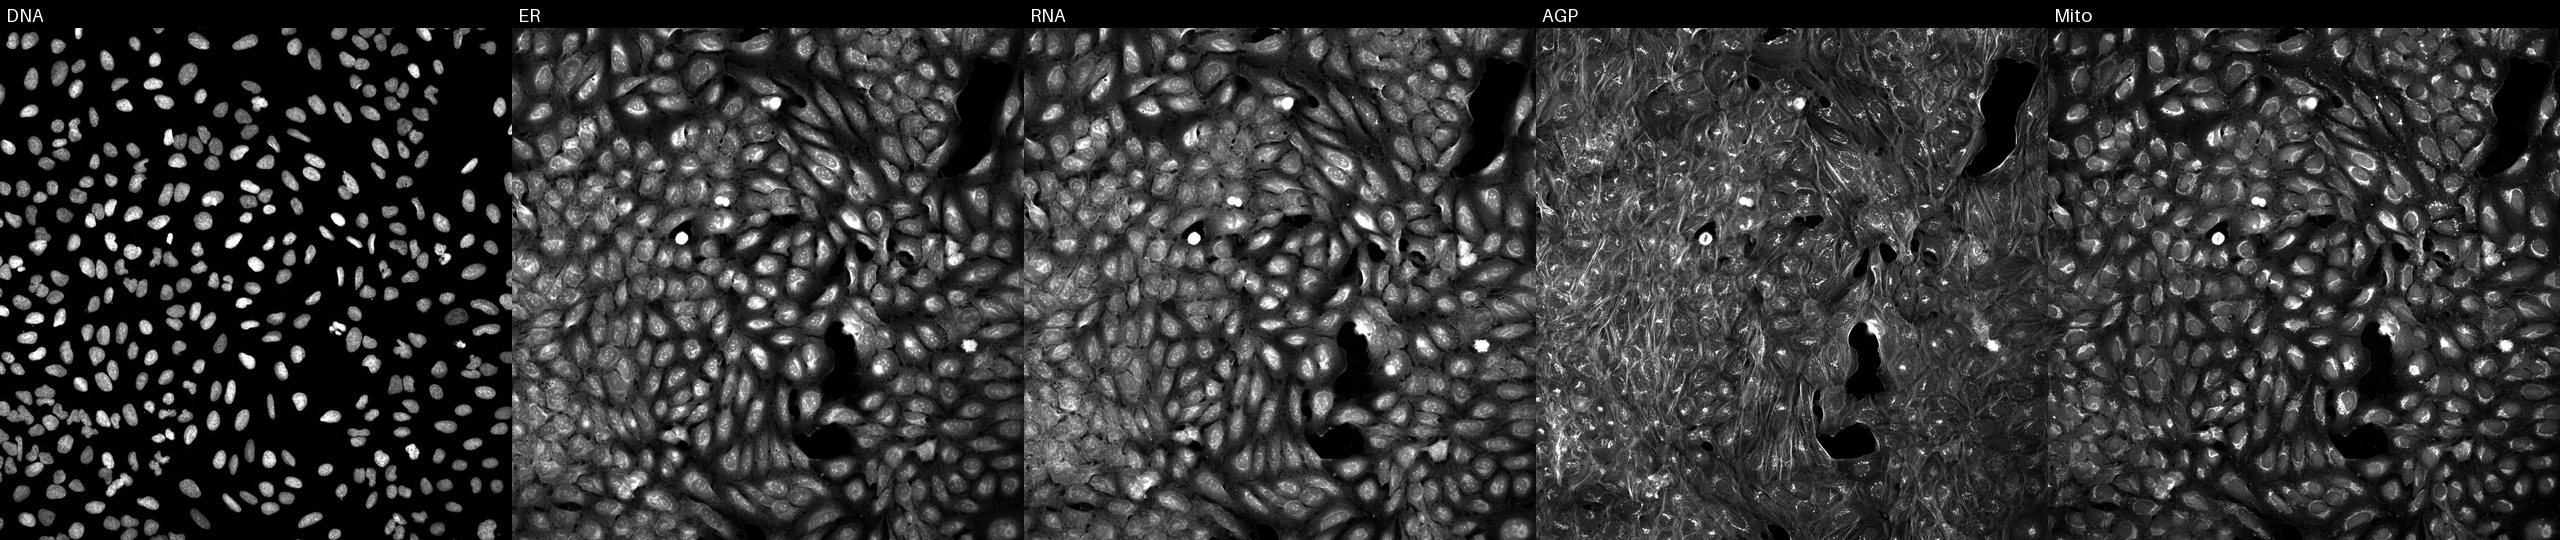
This image strip shows the five Cell Painting channels for a single field of U2OS cells treated with DMSO vehicle only (negative control). From left to right: DNA (nuclei); ER (endoplasmic reticulum); RNA (nucleoli and cytoplasmic RNA); AGP (actin cytoskeleton, Golgi, and plasma membrane); Mito (mitochondria).